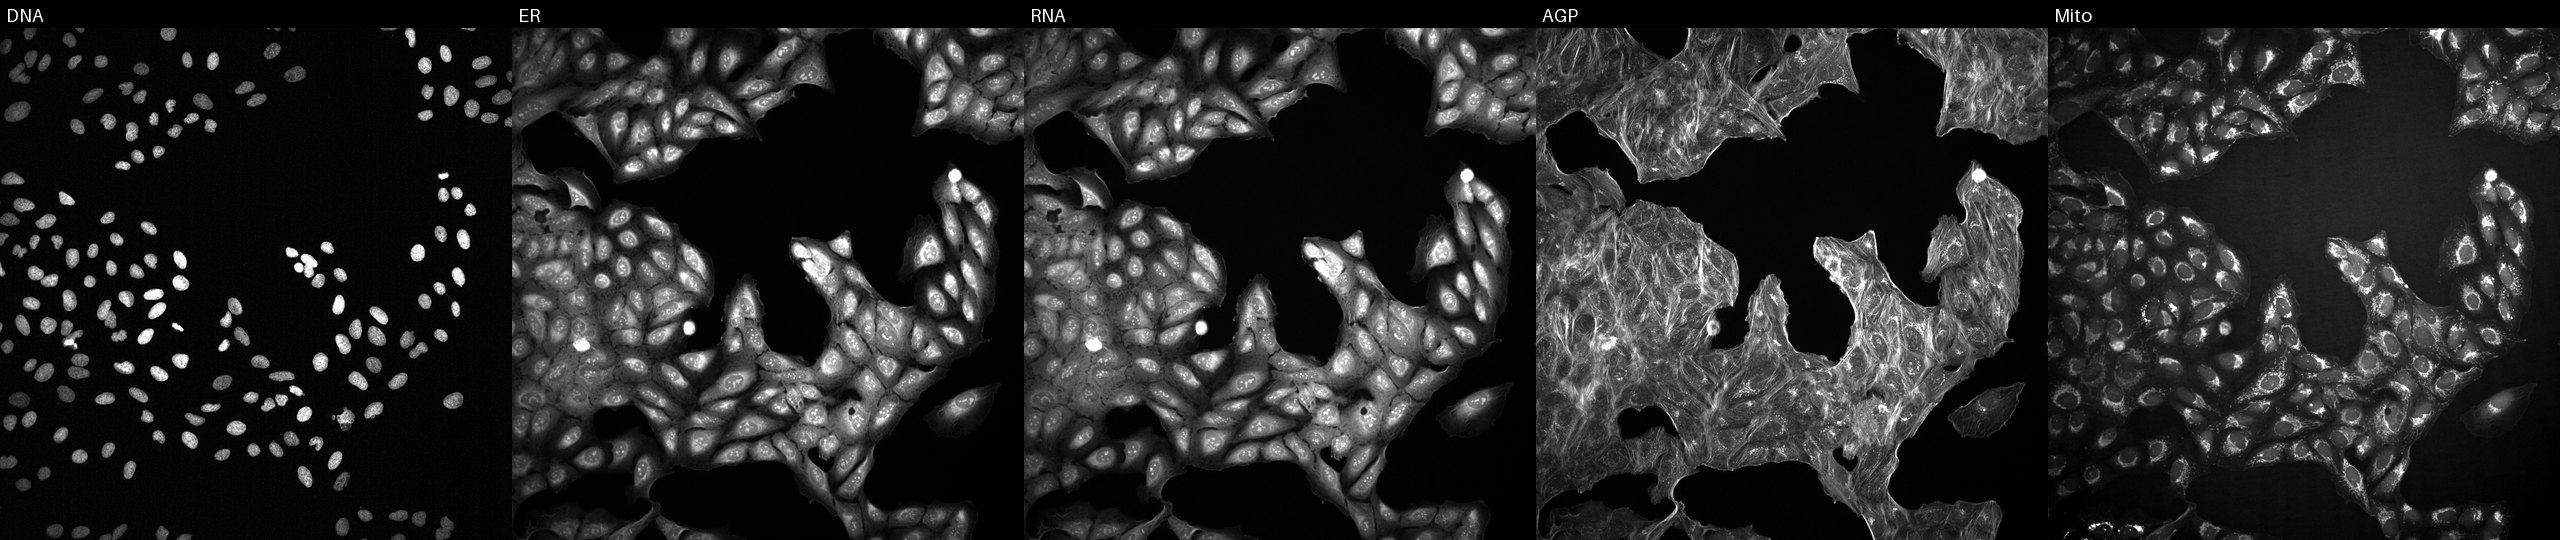
U2OS cells, Cell Painting assay, with an unidentified perturbation (not annotated in JUMP metadata). From left to right: DNA (nuclei); ER (endoplasmic reticulum); RNA (nucleoli and cytoplasmic RNA); AGP (actin cytoskeleton, Golgi, and plasma membrane); Mito (mitochondria). Each panel is percentile-stretched 16-bit fluorescence. Source 2, plate 1053601763, well D06.